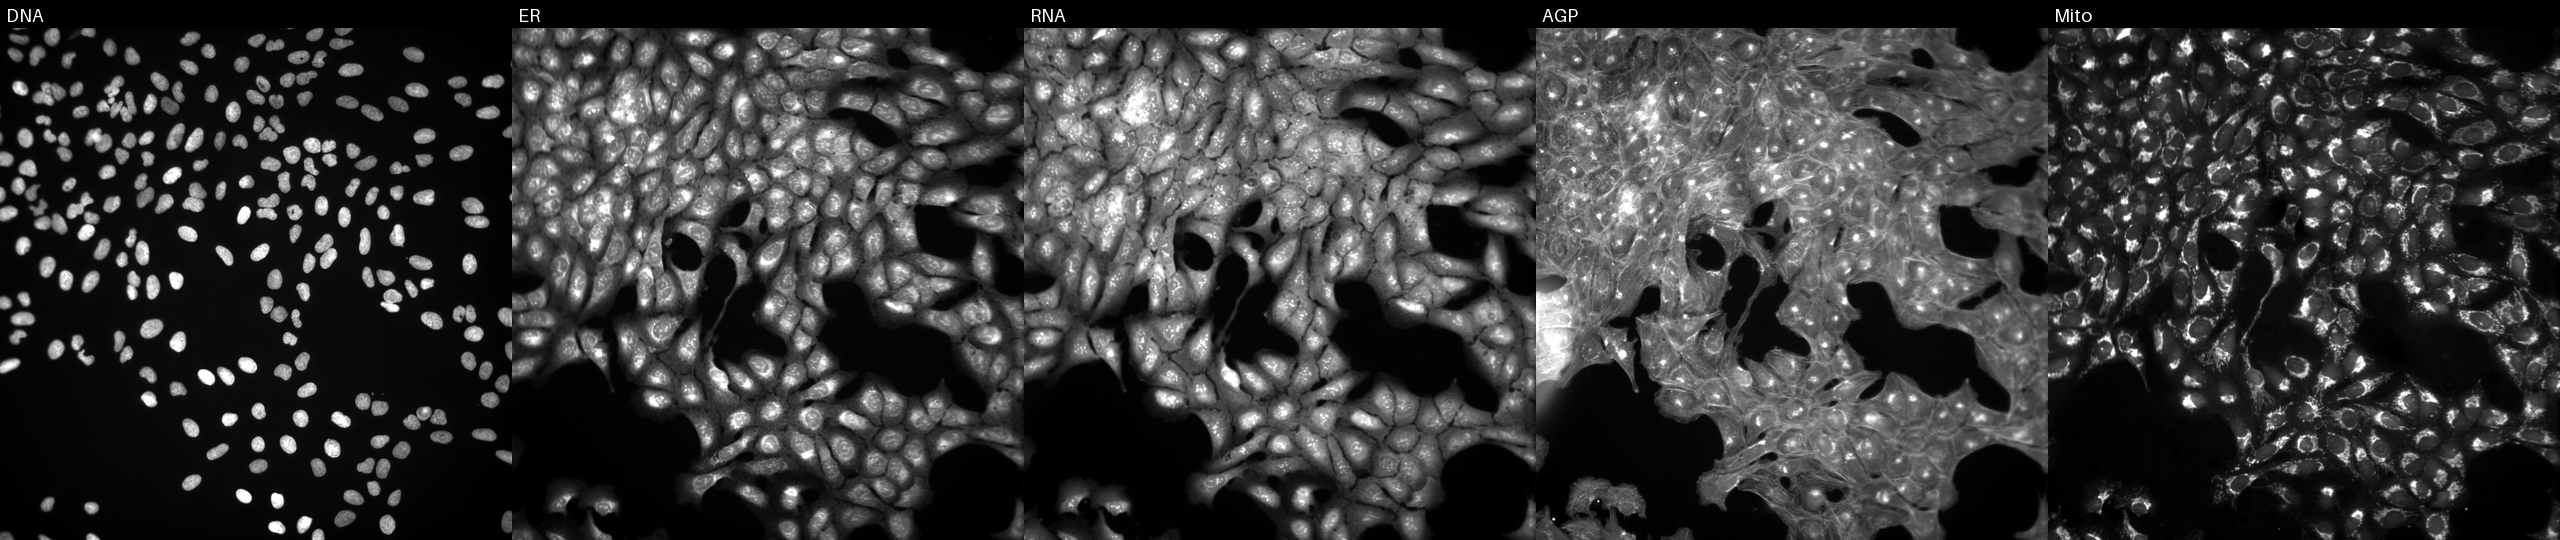
High-content fluorescence microscopy (Cell Painting). Cell line: U2OS. Perturbation: treated with DMSO vehicle only (negative control). Channels (left→right): DNA (nuclei); ER (endoplasmic reticulum); RNA (nucleoli and cytoplasmic RNA); AGP (actin cytoskeleton, Golgi, and plasma membrane); Mito (mitochondria).